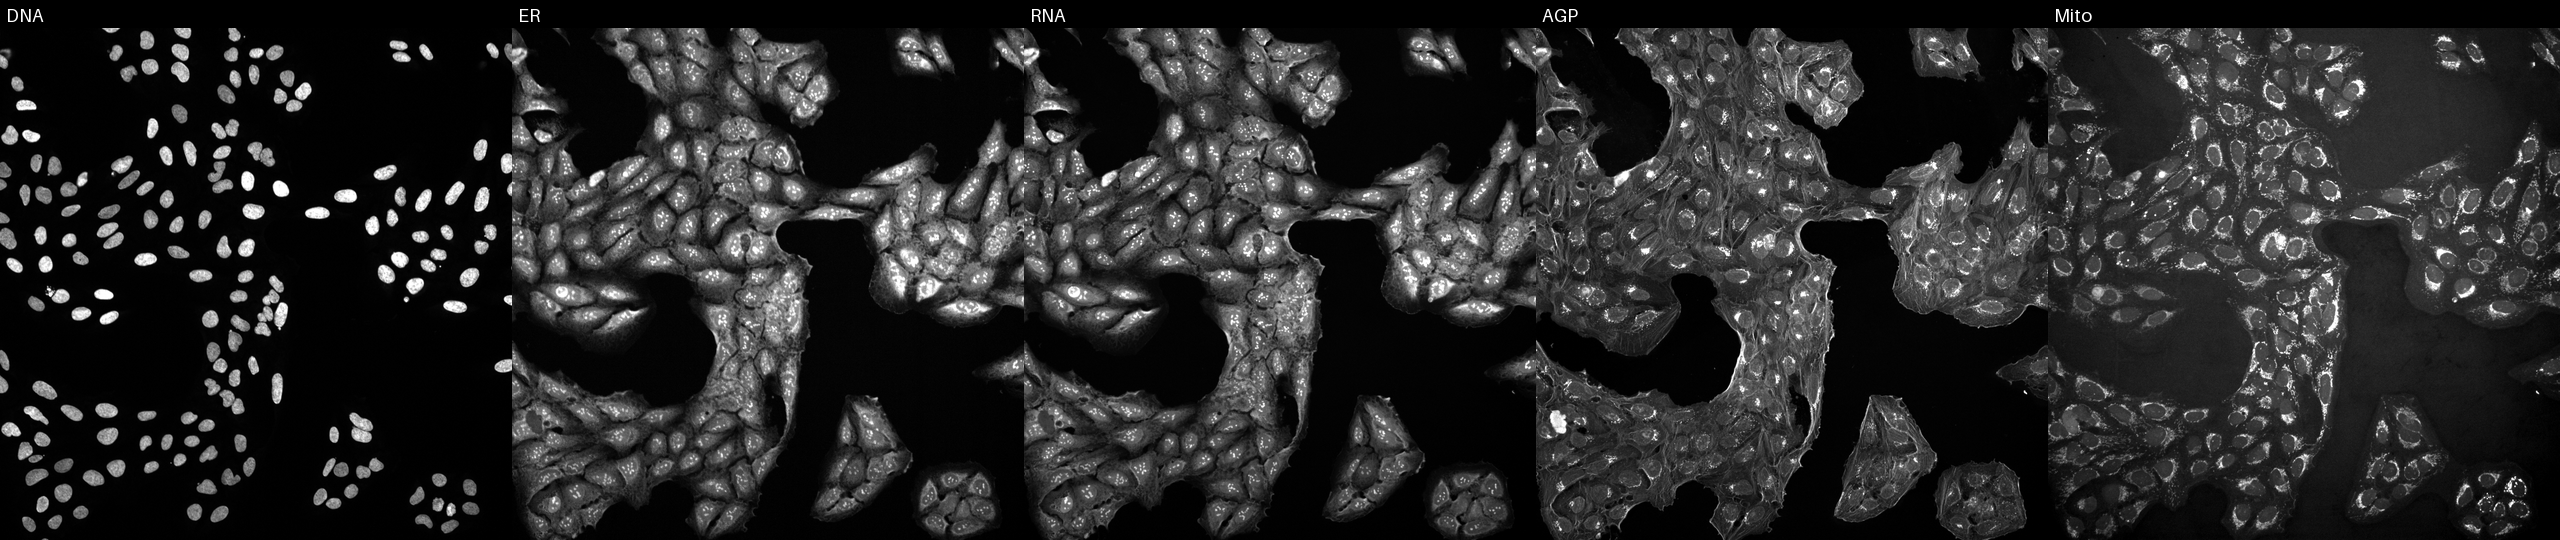
U2OS cells, Cell Painting assay, untreated (empty-well control) (JUMP id JCP2022_999999). From left to right: DNA (nuclei); ER (endoplasmic reticulum); RNA (nucleoli and cytoplasmic RNA); AGP (actin cytoskeleton, Golgi, and plasma membrane); Mito (mitochondria). Each panel is percentile-stretched 16-bit fluorescence. Source 10, plate Dest210531-152149, well A17.